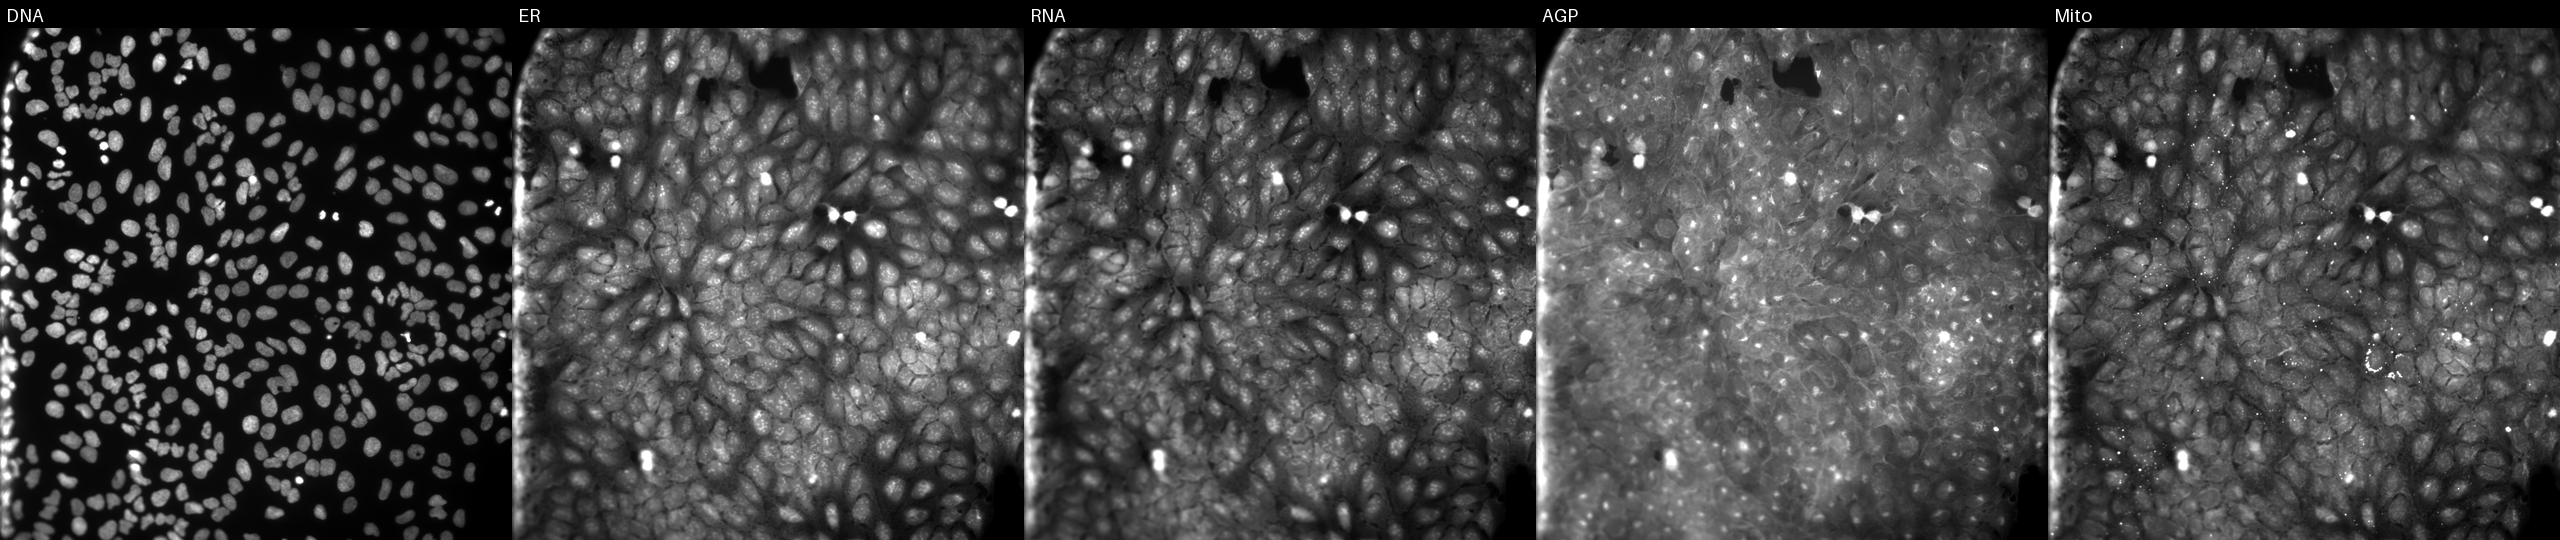
From left to right: DNA, ER, RNA, AGP, and Mito. U2OS osteosarcoma cells perturbed with a small-molecule compound (JUMP id JCP2022_009755). Cell Painting assay, JUMP-CP dataset. Source 9, plate GR00003382, well AA04.